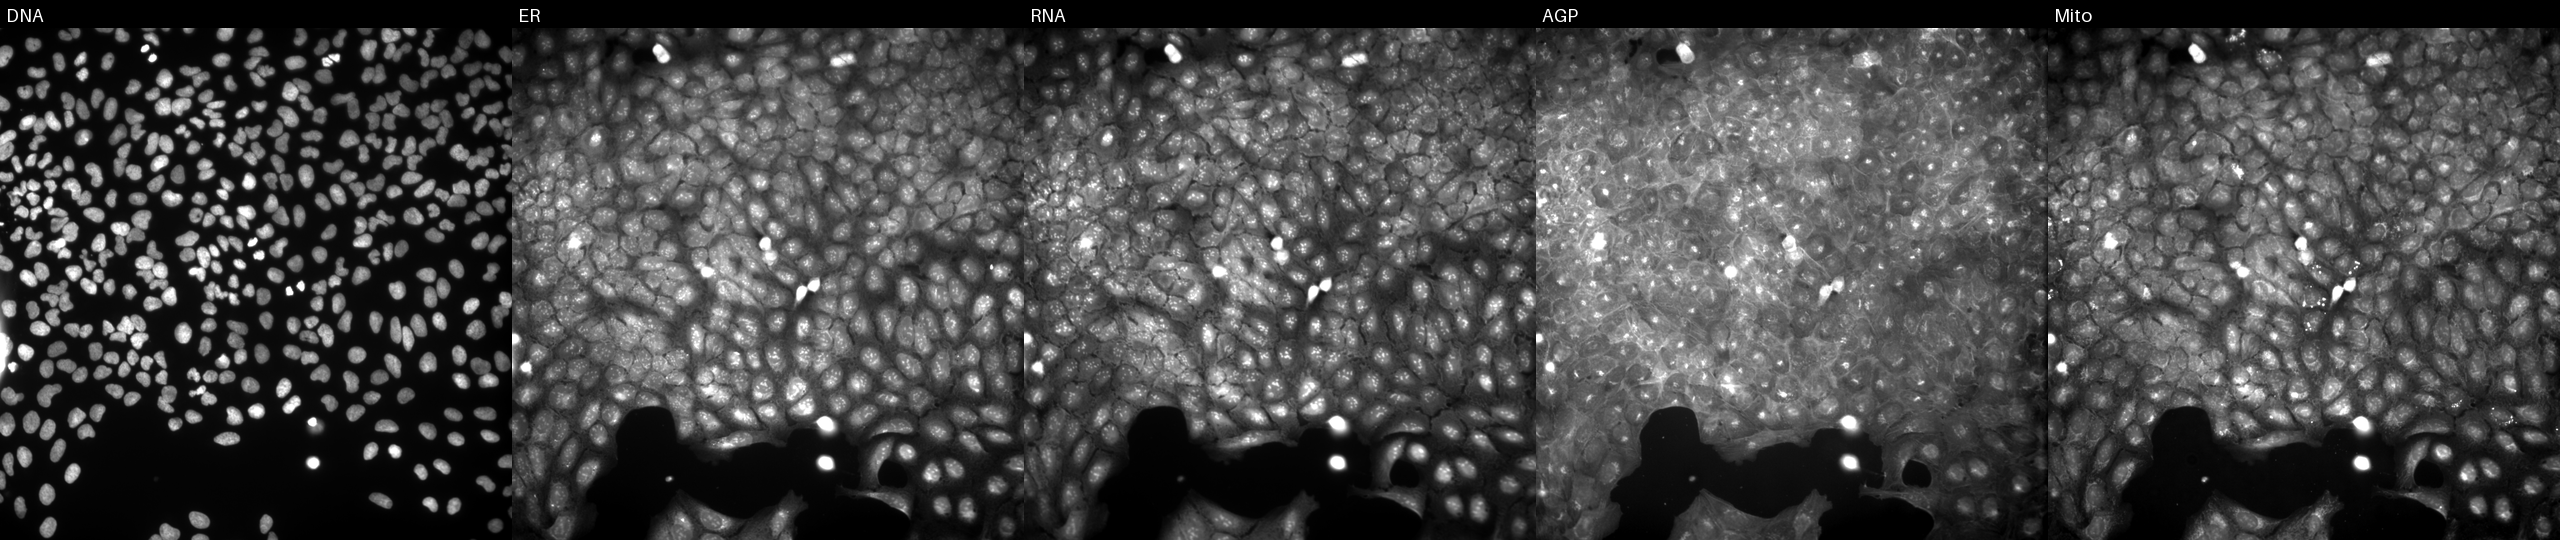
U2OS cells, Cell Painting assay, perturbed with a small-molecule compound (InChIKey JKKKSDYCZFVNPE-UHFFFAOYSA-N) (JUMP id JCP2022_040380). Panels show, left to right, DNA (nuclei); ER (endoplasmic reticulum); RNA (nucleoli and cytoplasmic RNA); AGP (actin cytoskeleton, Golgi, and plasma membrane); Mito (mitochondria). Each panel is percentile-stretched 16-bit fluorescence. Source 9, plate GR00003382, well V30.